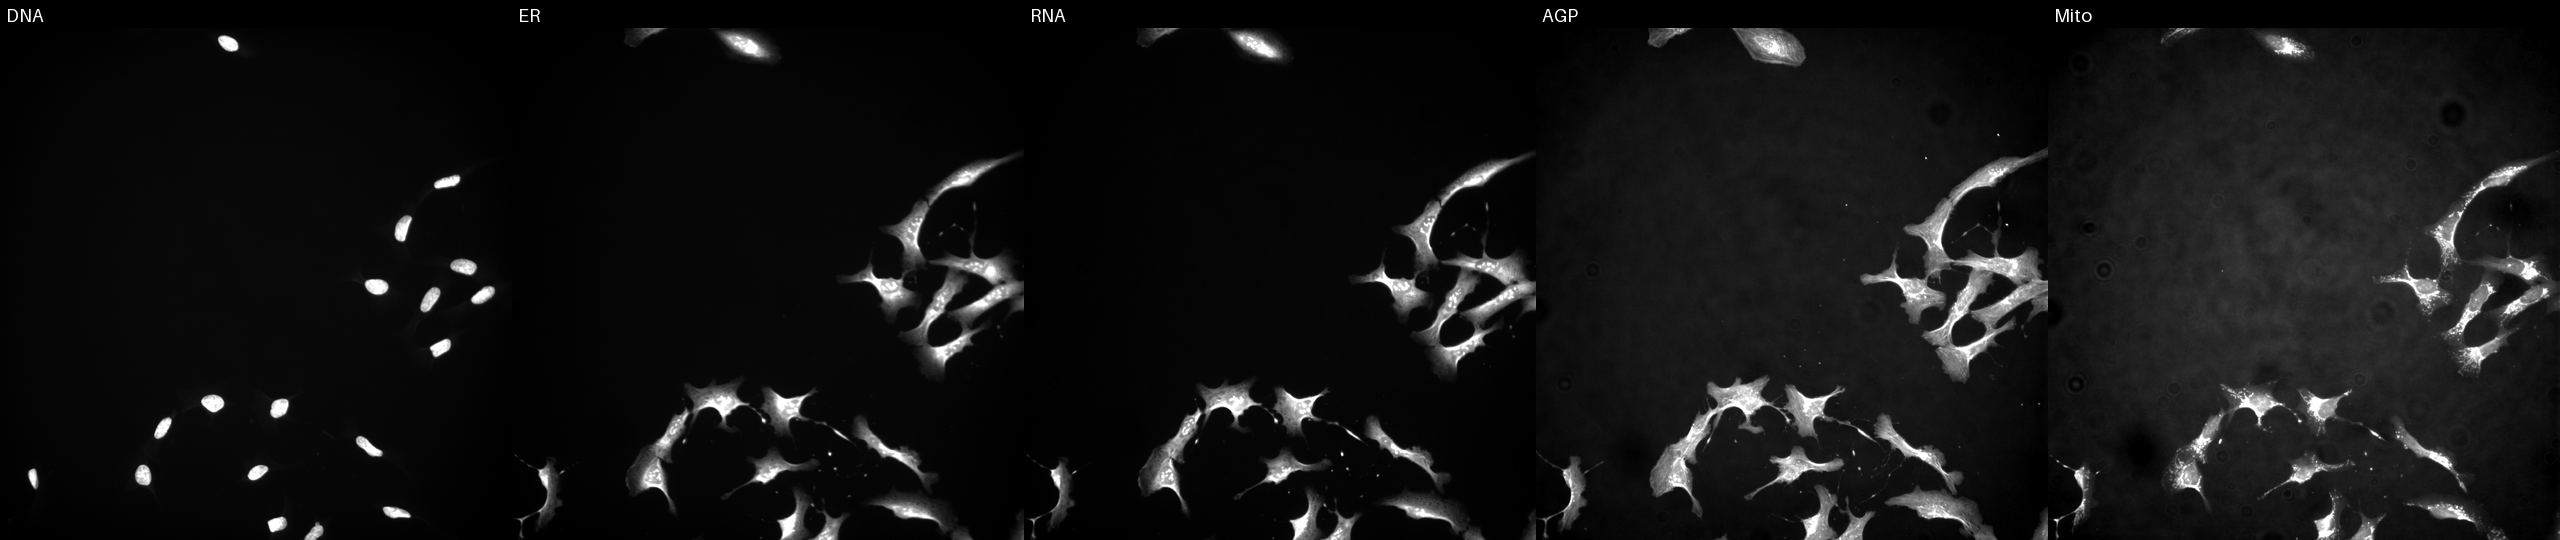
U2OS cells, Cell Painting assay, overexpressing ENDOV via ORF transduction. Panels show, left to right, DNA (nuclei); ER (endoplasmic reticulum); RNA (nucleoli and cytoplasmic RNA); AGP (actin cytoskeleton, Golgi, and plasma membrane); Mito (mitochondria). Each panel is percentile-stretched 16-bit fluorescence.